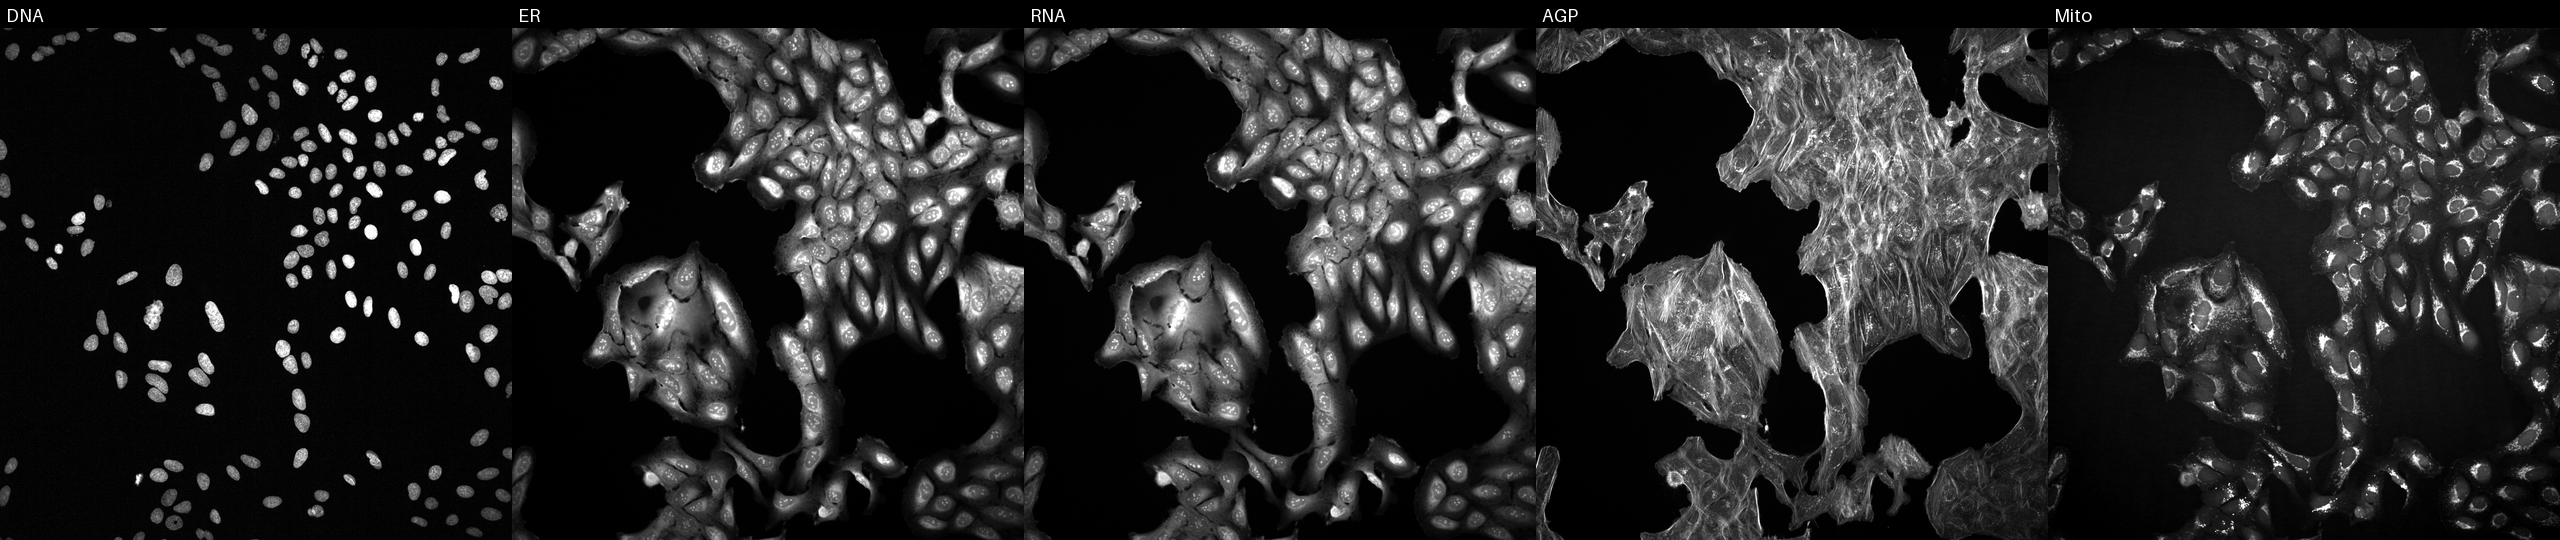
This image strip shows the five Cell Painting channels for a single field of U2OS cells perturbed with a small-molecule compound [SMILES: O=[N+]([O-])C12c3ccccc3NC1N1C=COC12]. Panels show, left to right, Hoechst 33342, concanavalin A, SYTO 14, phalloidin and WGA, MitoTracker.